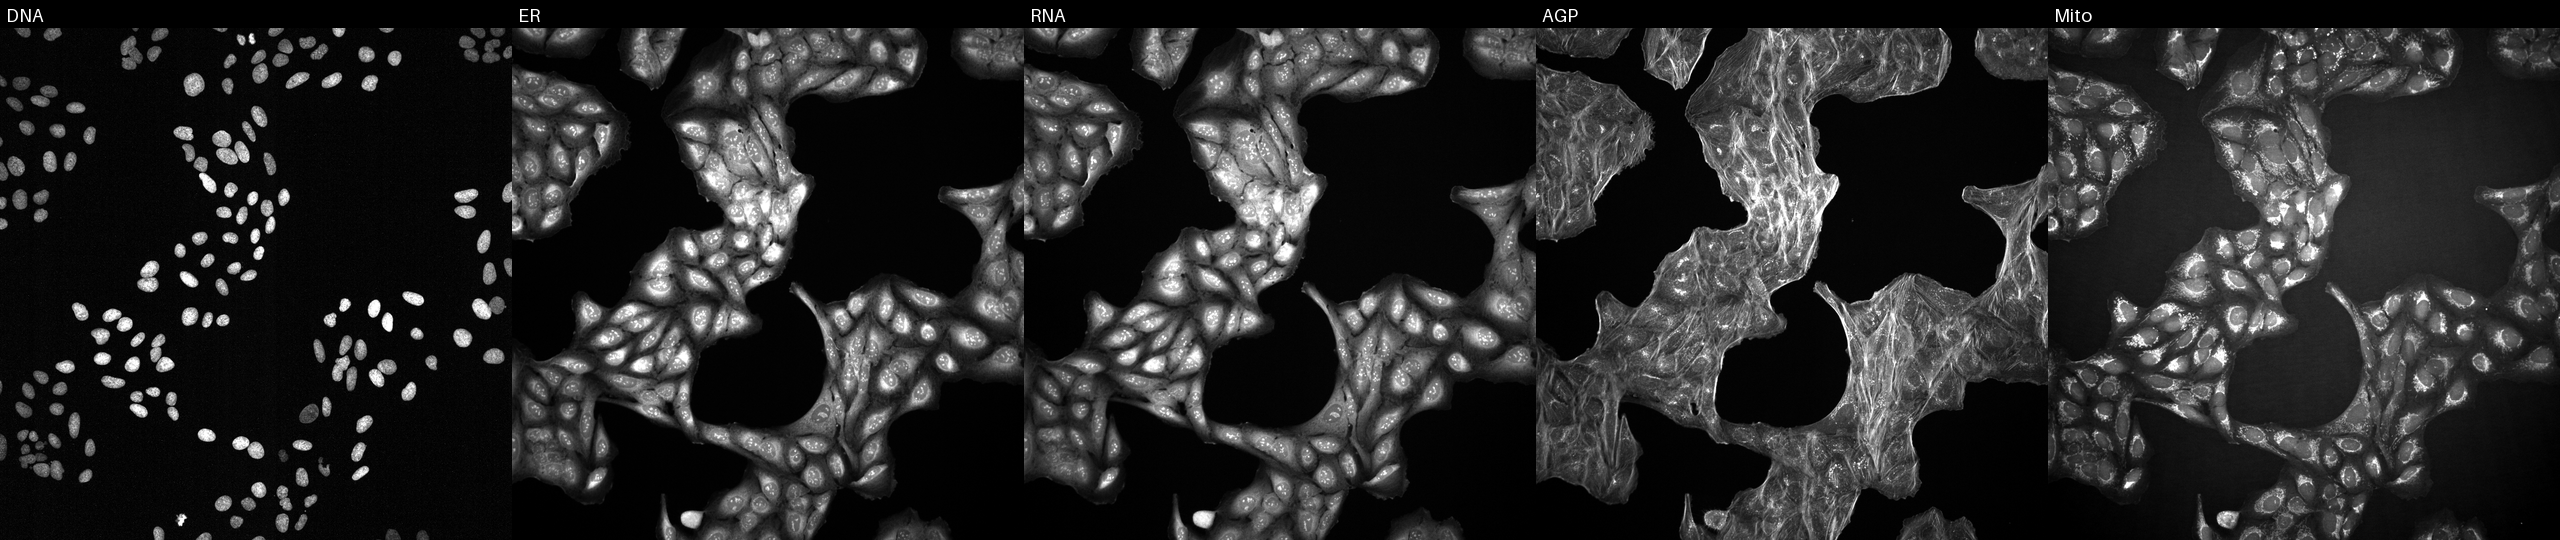
JUMP Cell Painting — TARGET2 plate. U2OS cells treated with a small-molecule compound (InChIKey MDKAFDIKYQMOMF-UHFFFAOYSA-N) (JUMP id JCP2022_053409). Channels (left→right): DNA (nuclei); ER (endoplasmic reticulum); RNA (nucleoli and cytoplasmic RNA); AGP (actin cytoskeleton, Golgi, and plasma membrane); Mito (mitochondria).